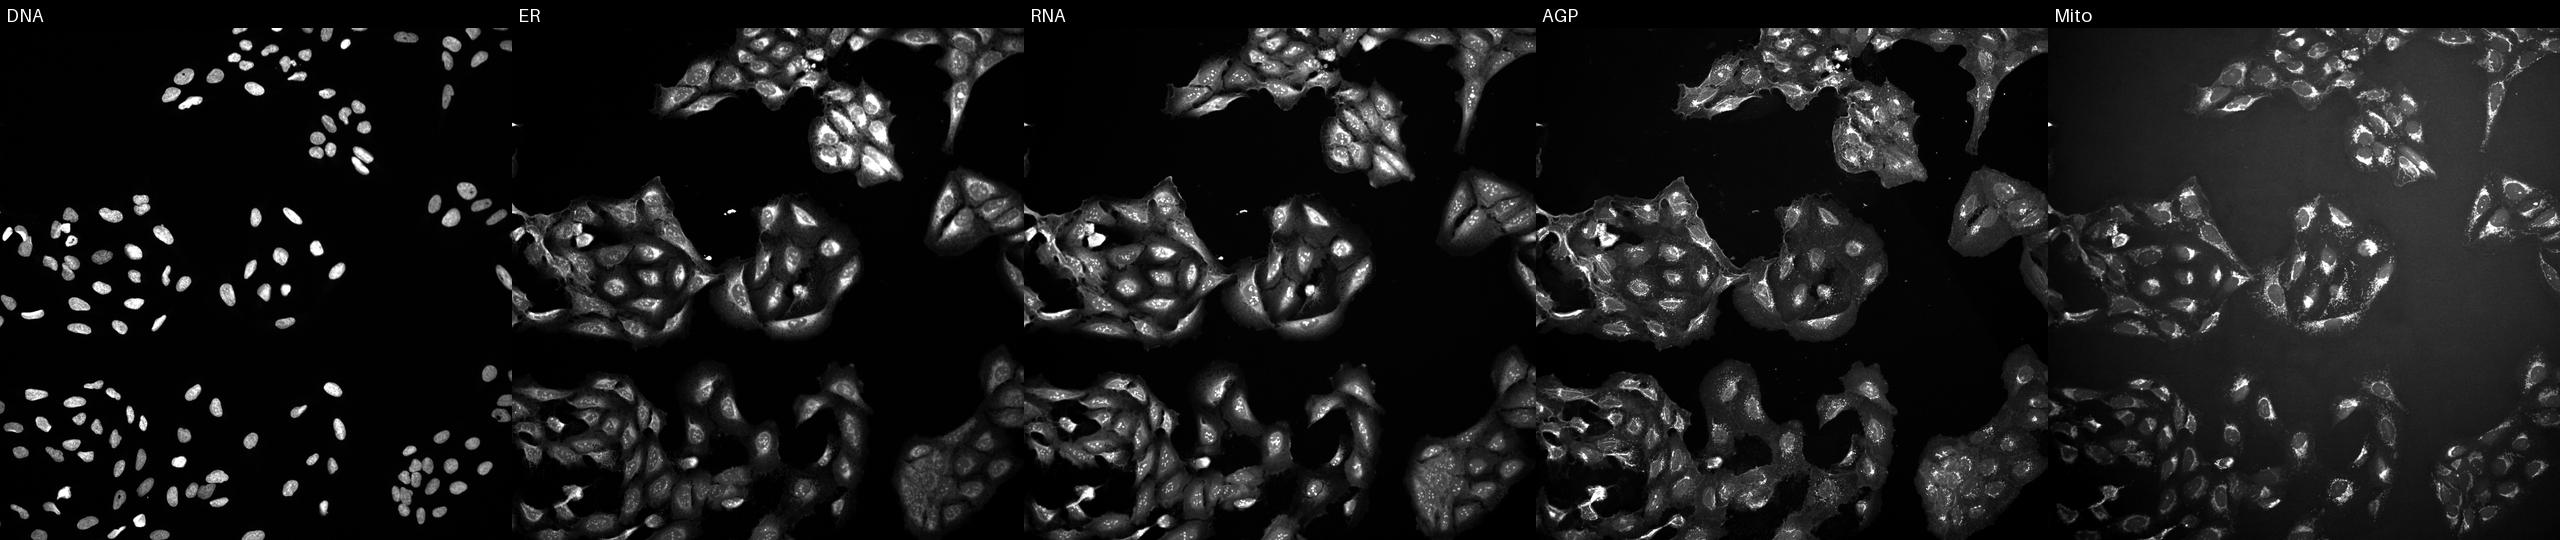
This image strip shows the five Cell Painting channels for a single field of U2OS cells exposed to a small-molecule compound (InChIKey QIHBWVVVRYYYRO-UHFFFAOYSA-N) (JUMP id JCP2022_073628). Panels show, left to right, DNA, ER, RNA, AGP, and Mito.